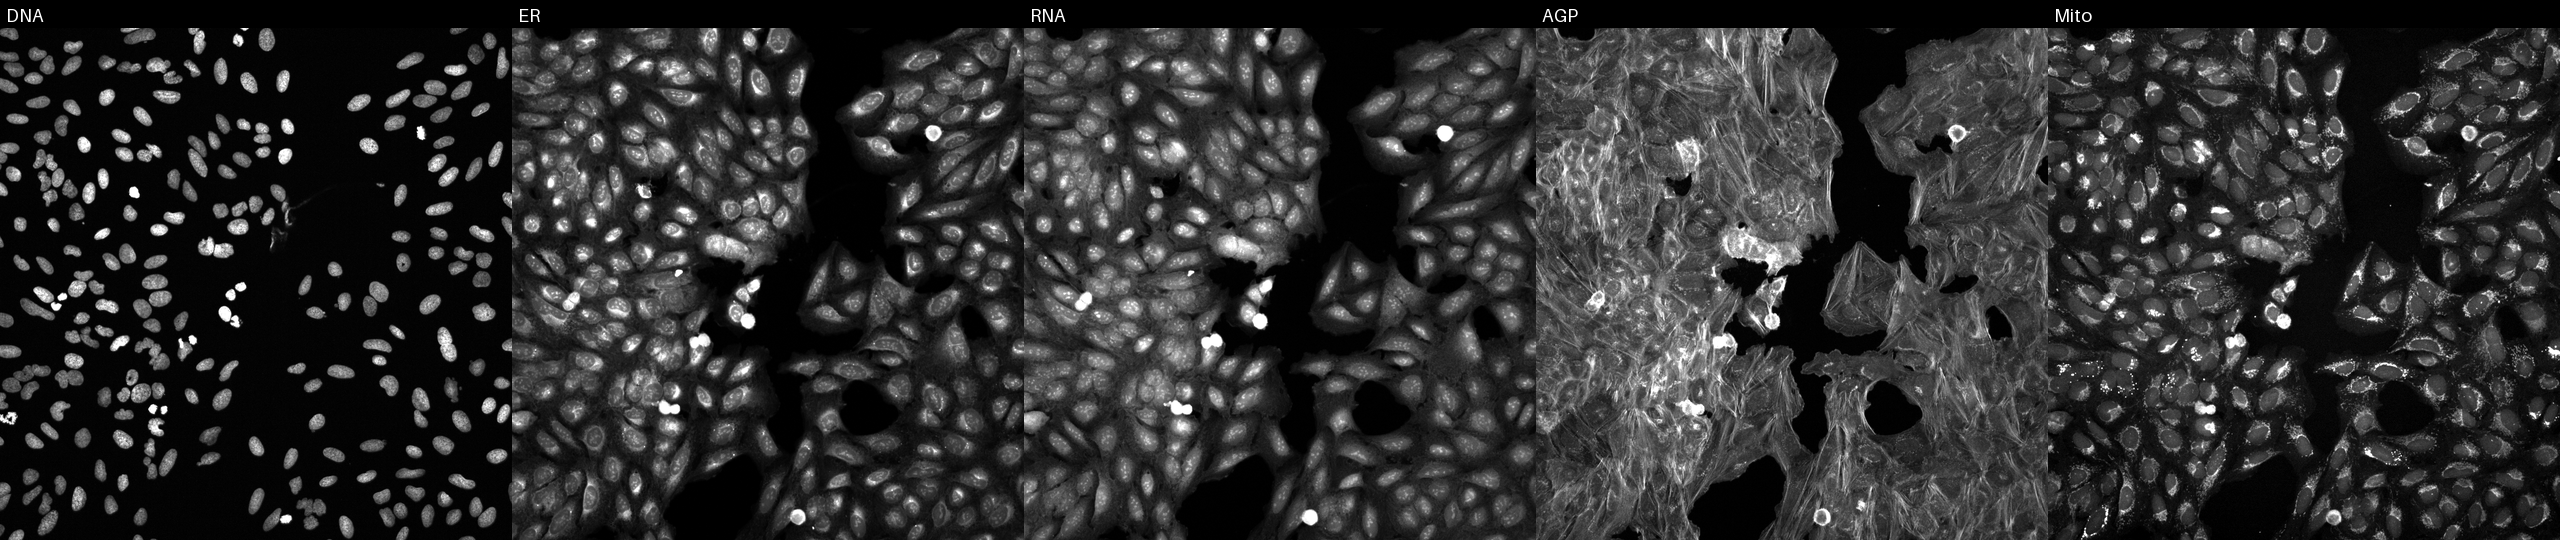
High-content fluorescence microscopy (Cell Painting). Cell line: U2OS. Perturbation: perturbed with a small-molecule compound. From left to right: DNA (nuclei); ER (endoplasmic reticulum); RNA (nucleoli and cytoplasmic RNA); AGP (actin cytoskeleton, Golgi, and plasma membrane); Mito (mitochondria).